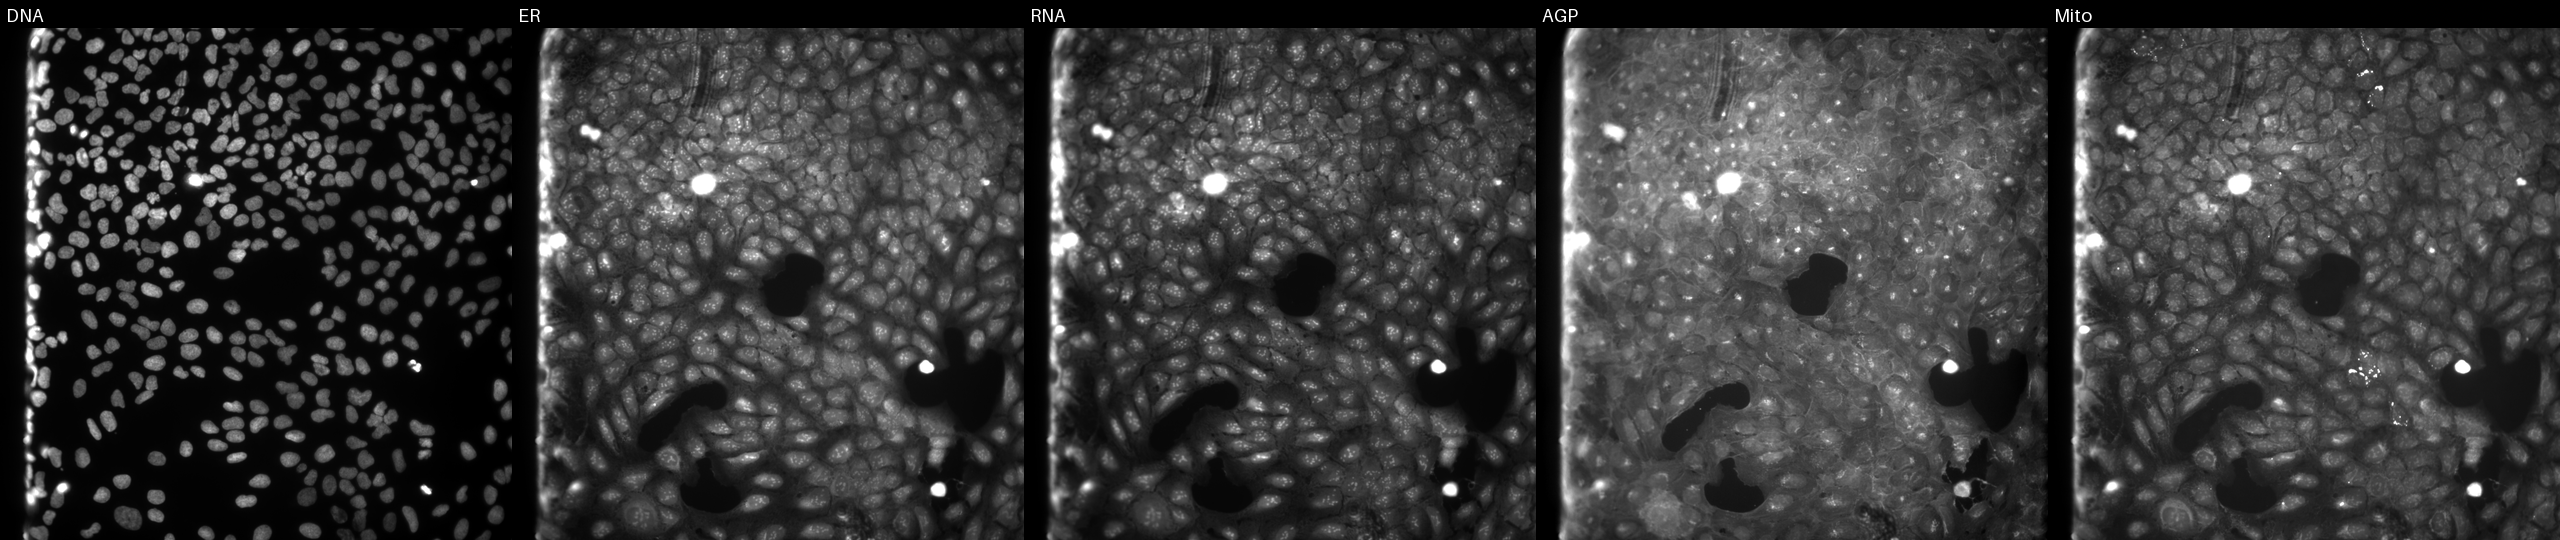
JUMP Cell Painting — COMPOUND plate. U2OS cells exposed to DMSO alone as a negative control (JUMP id JCP2022_033924). Channels (left→right): DNA (nuclei); ER (endoplasmic reticulum); RNA (nucleoli and cytoplasmic RNA); AGP (actin cytoskeleton, Golgi, and plasma membrane); Mito (mitochondria).